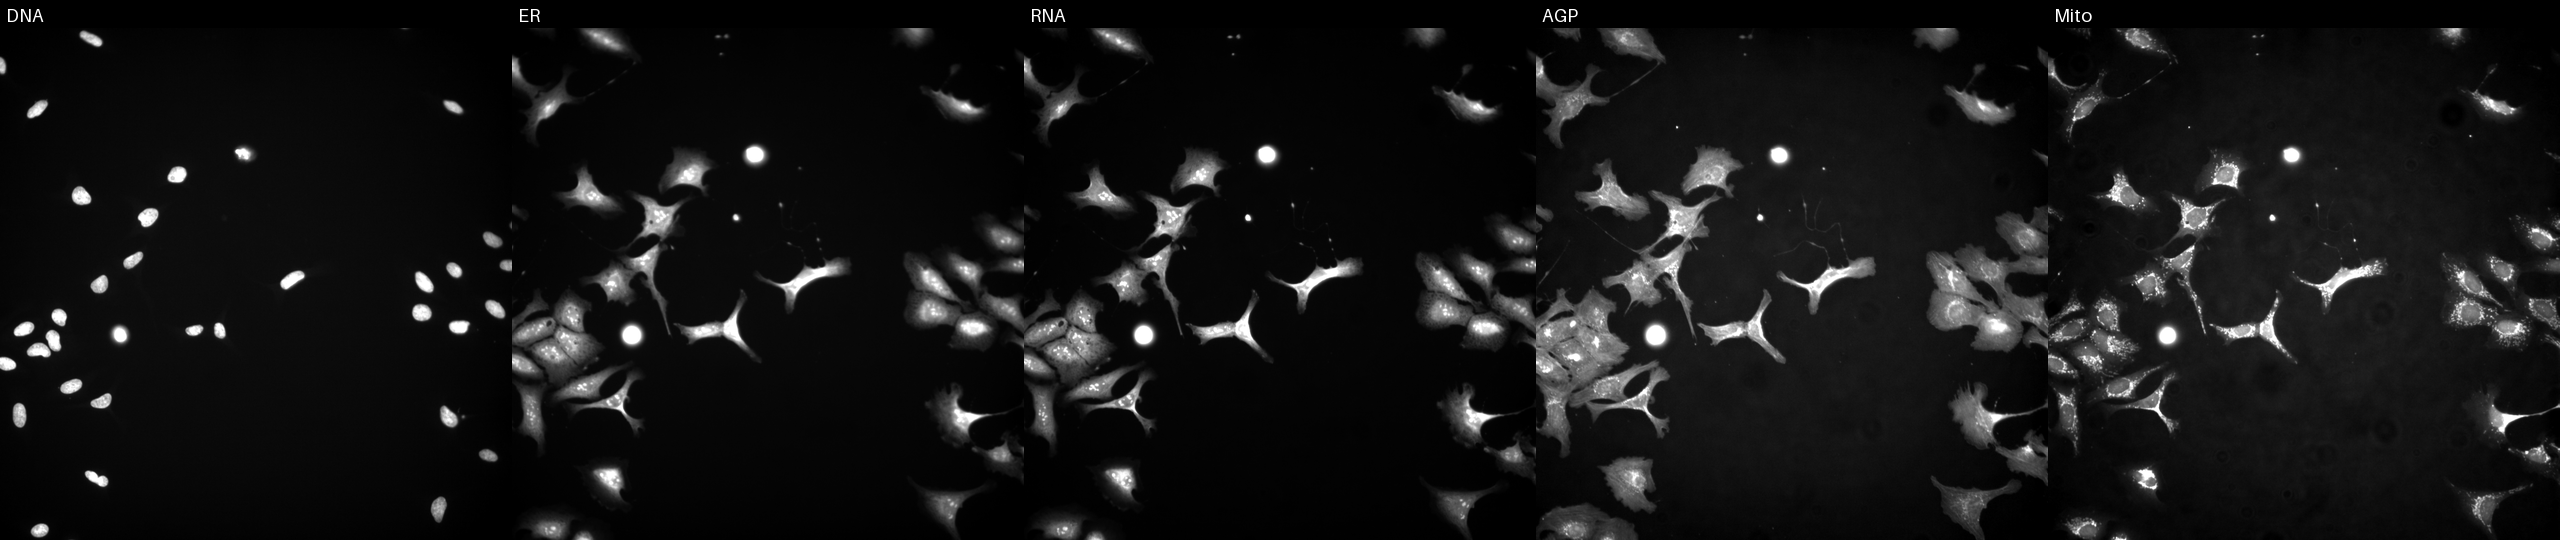
This image strip shows the five Cell Painting channels for a single field of U2OS cells with SAP18 overexpressed (ORF) (JUMP id JCP2022_910703). From left to right: DNA, ER, RNA, AGP, and Mito.